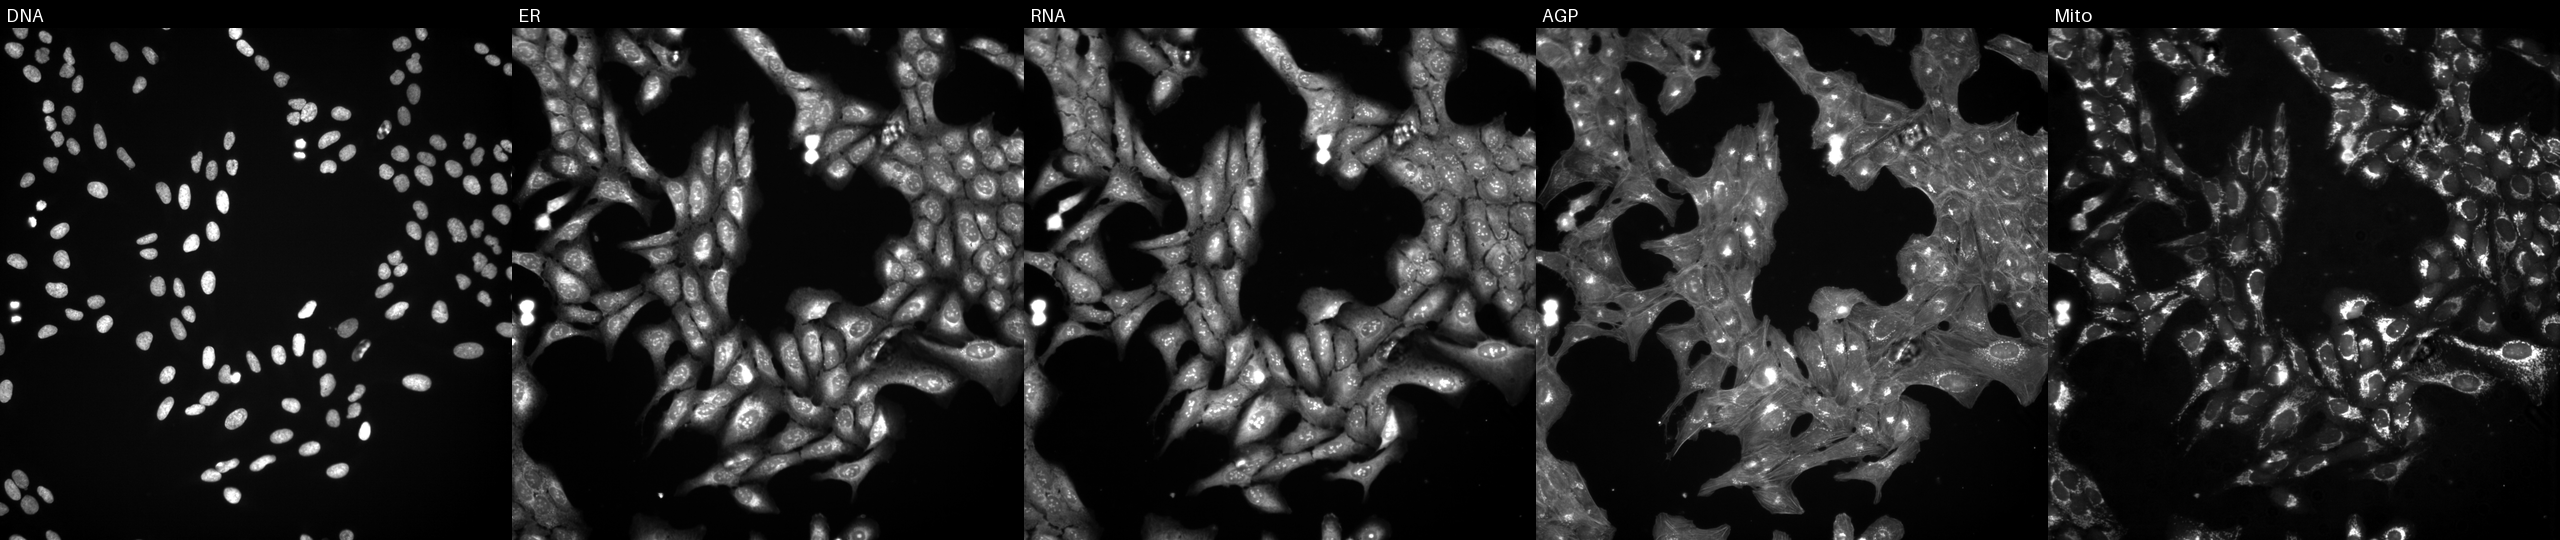
This image strip shows the five Cell Painting channels for a single field of U2OS cells perturbed with a small-molecule compound (InChIKey DCXPHSZGIVQNHS-UHFFFAOYSA-N). Panels show, left to right, DNA (nuclei); ER (endoplasmic reticulum); RNA (nucleoli and cytoplasmic RNA); AGP (actin cytoskeleton, Golgi, and plasma membrane); Mito (mitochondria).